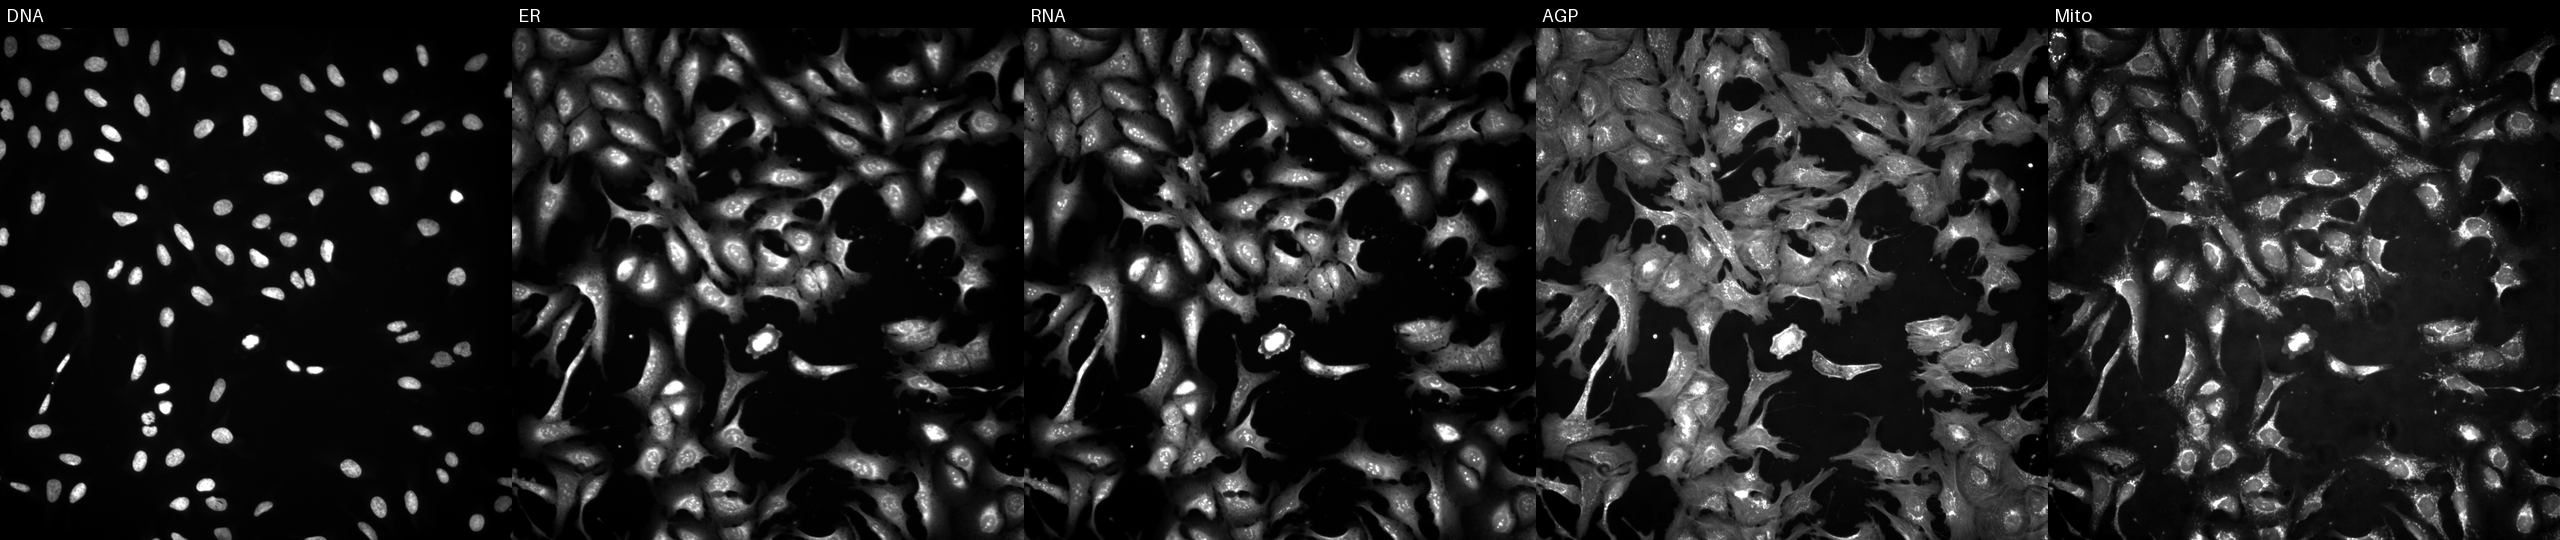
JUMP Cell Painting — ORF plate. U2OS cells with PKN2 overexpressed (ORF) (JUMP id JCP2022_914535). Channels (left→right): DNA, ER, RNA, AGP, and Mito. Source 4, plate BR00123945, well B12.